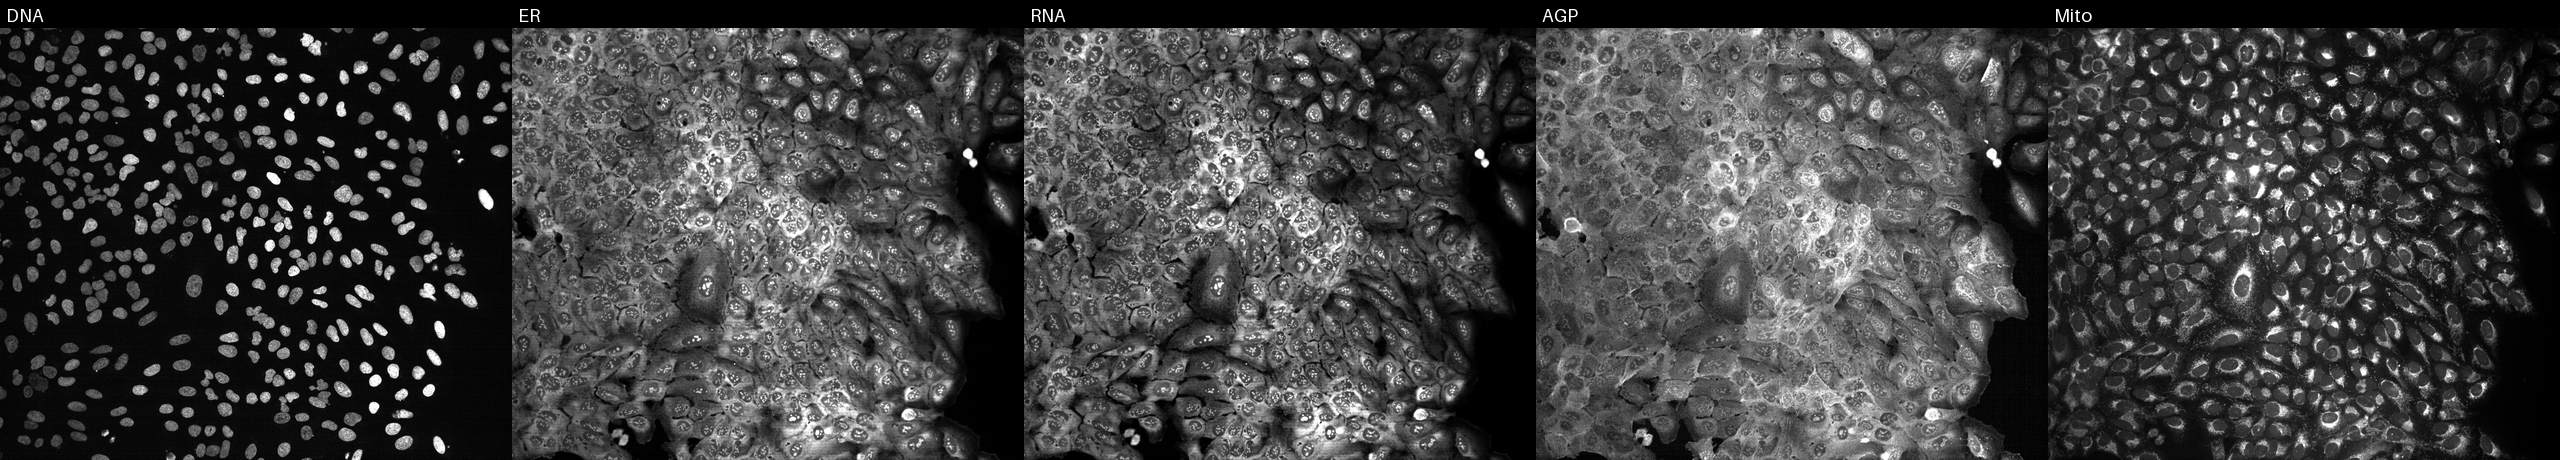
Channels (left→right): Hoechst 33342, concanavalin A, SYTO 14, phalloidin and WGA, MitoTracker. U2OS osteosarcoma cells with CS knocked out by CRISPR (JUMP id JCP2022_801521). Cell Painting assay, JUMP-CP dataset.